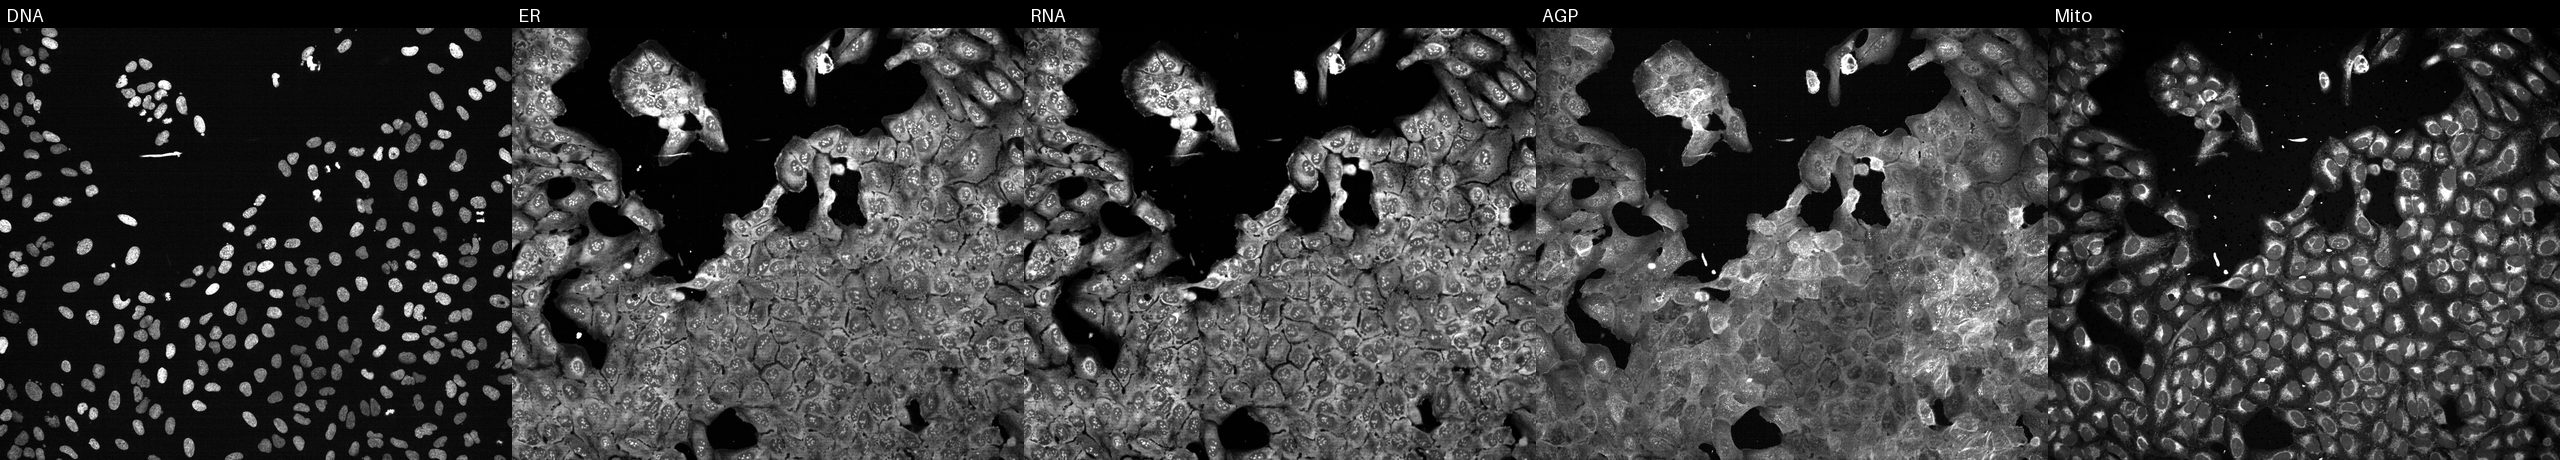
U2OS cells, Cell Painting assay, following CRISPR knockout of MCM6. From left to right: DNA, ER, RNA, AGP, and Mito. Each panel is percentile-stretched 16-bit fluorescence.